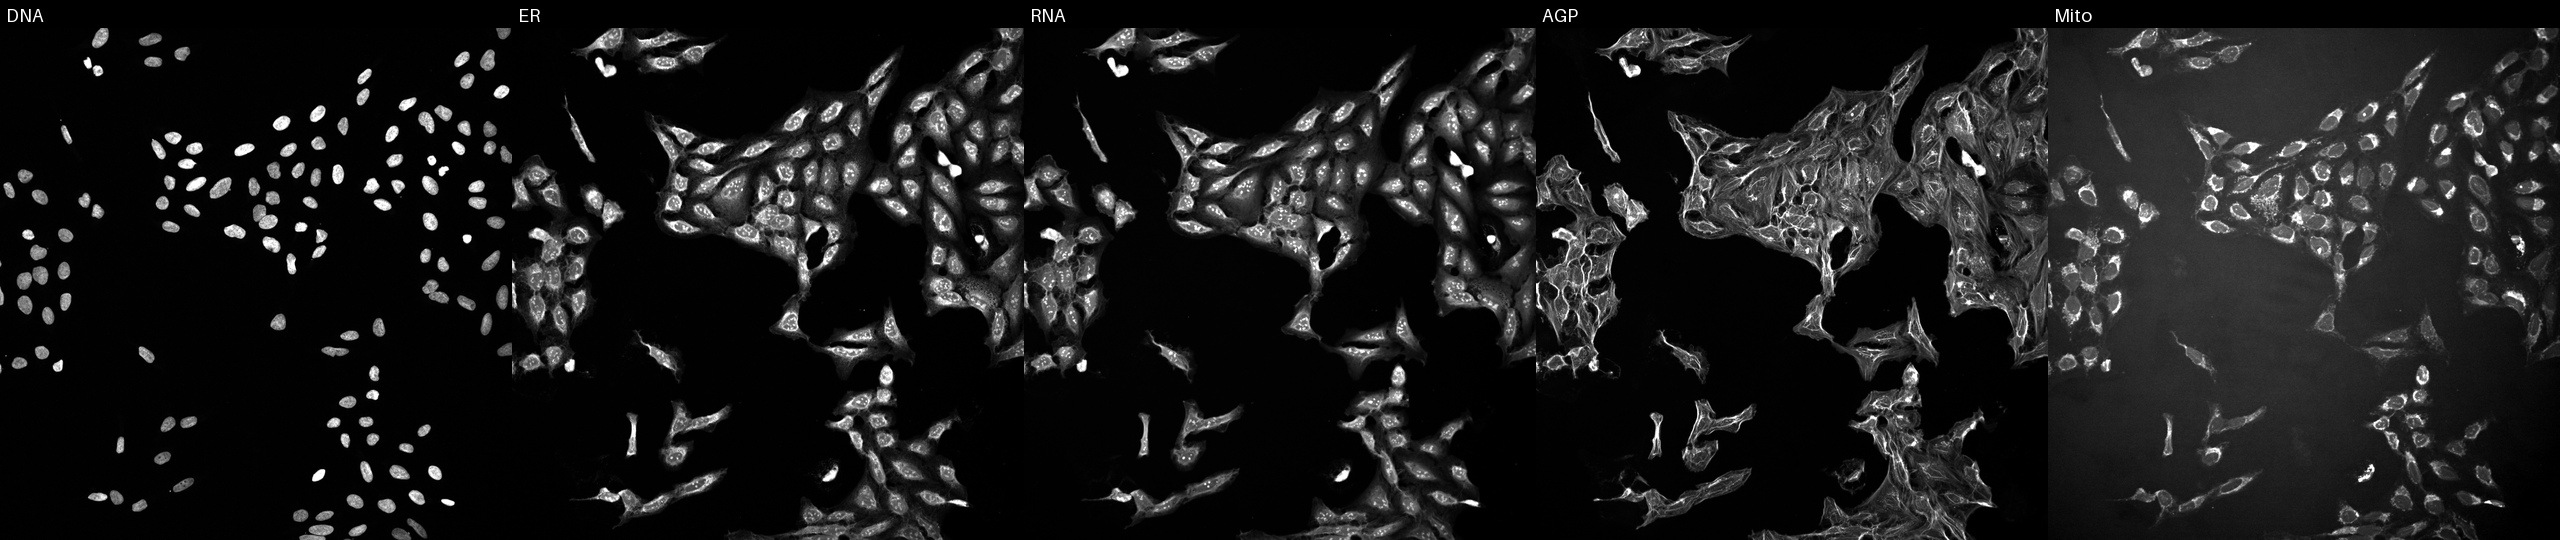
U2OS cells, Cell Painting assay, exposed to a small-molecule compound (InChIKey GUUGZPSUOTWOMD-UHFFFAOYSA-N) (JUMP id JCP2022_027911). From left to right: DNA (nuclei); ER (endoplasmic reticulum); RNA (nucleoli and cytoplasmic RNA); AGP (actin cytoskeleton, Golgi, and plasma membrane); Mito (mitochondria). Each panel is percentile-stretched 16-bit fluorescence.